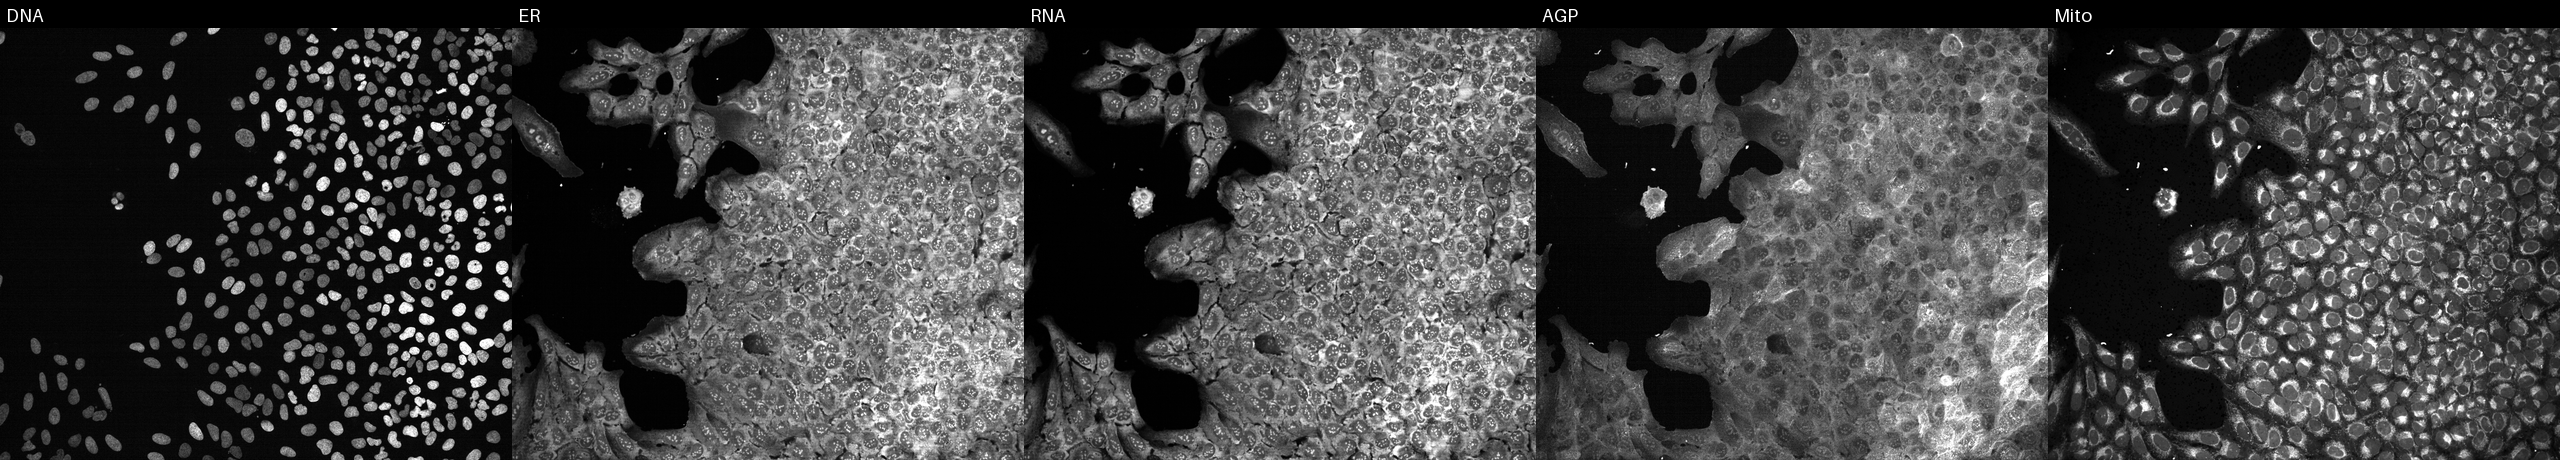
High-content fluorescence microscopy (Cell Painting). Cell line: U2OS. Perturbation: treated with aloxistatin (positive-control compound). The five panels, left to right, show Hoechst 33342, concanavalin A, SYTO 14, phalloidin and WGA, MitoTracker. Source 13, plate CP-CC9-R2-01, well L01.